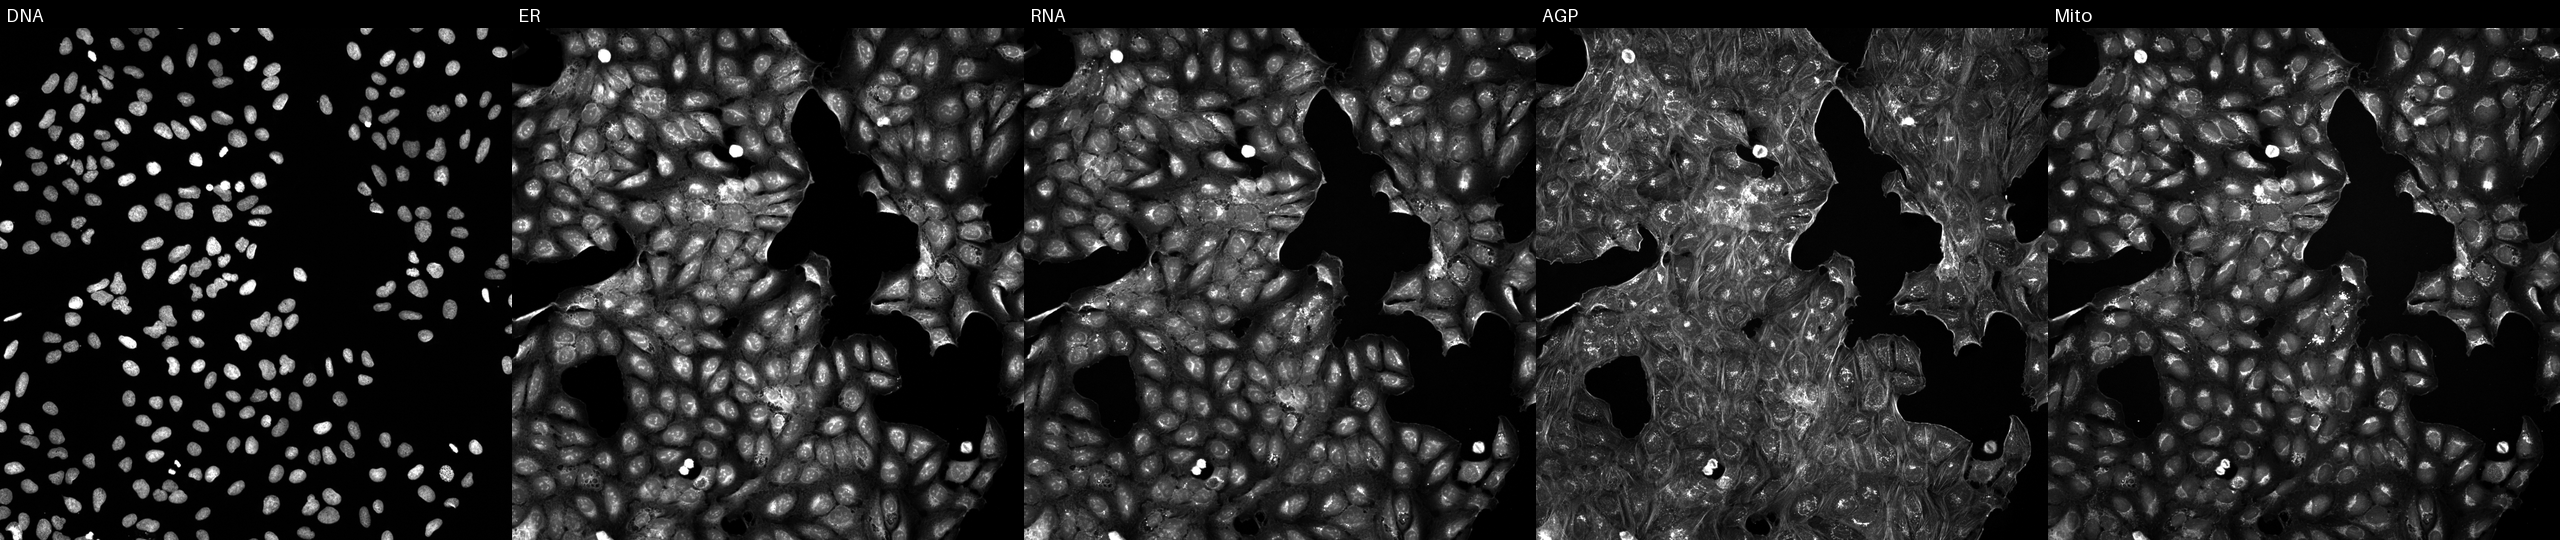
U2OS cells, Cell Painting assay, treated with a small-molecule compound (JUMP id JCP2022_085618). From left to right: DNA (nuclei); ER (endoplasmic reticulum); RNA (nucleoli and cytoplasmic RNA); AGP (actin cytoskeleton, Golgi, and plasma membrane); Mito (mitochondria). Each panel is percentile-stretched 16-bit fluorescence.